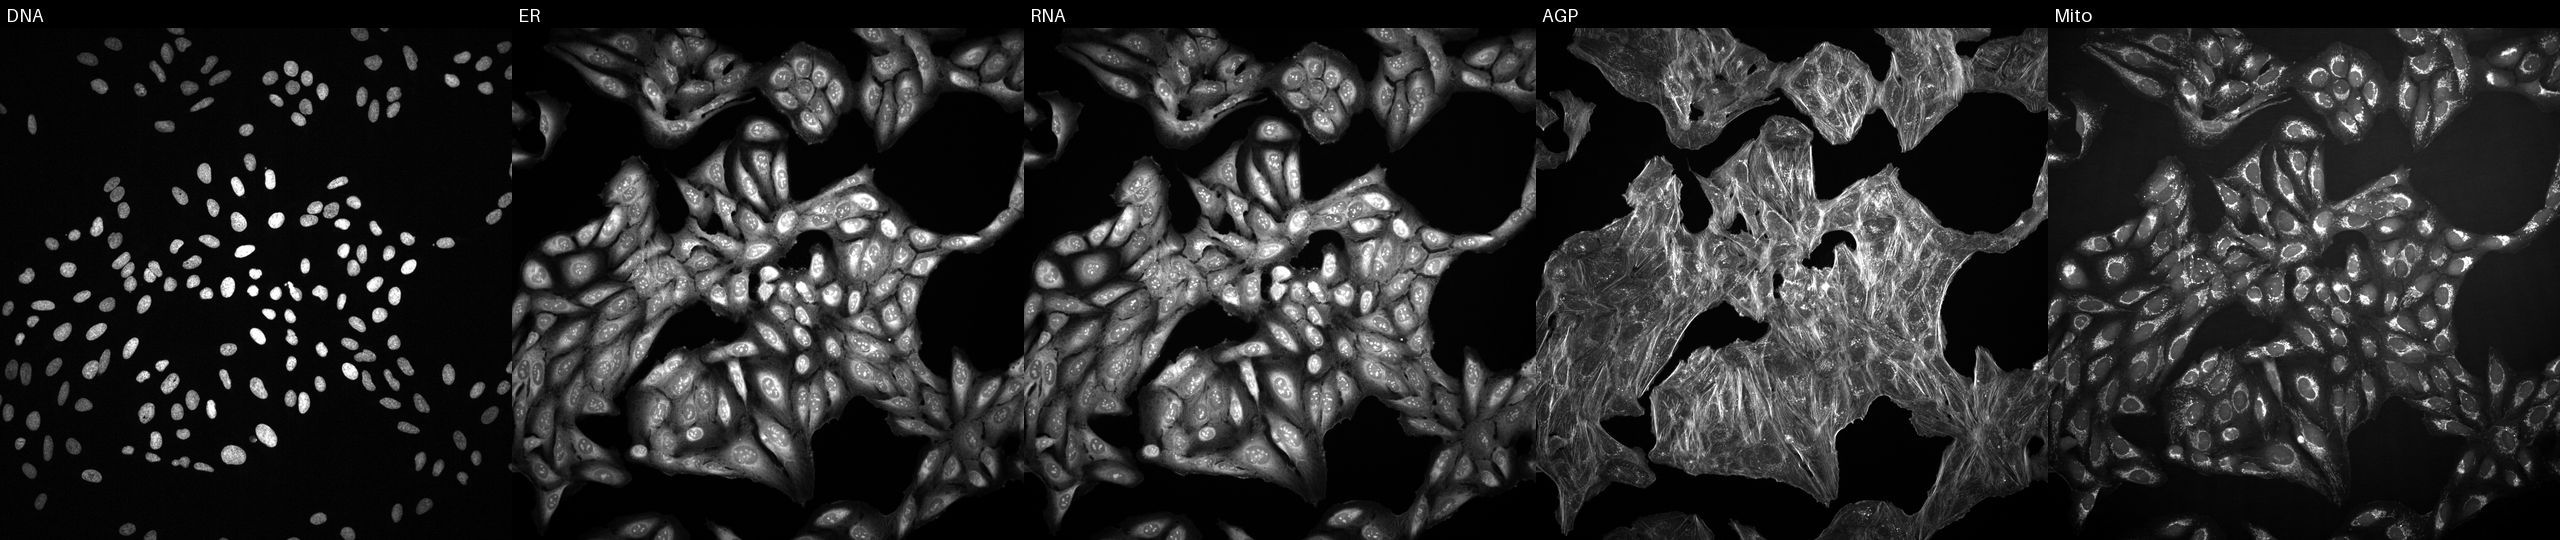
This image strip shows the five Cell Painting channels for a single field of U2OS cells perturbed with a small-molecule compound (JUMP id JCP2022_028645). From left to right: Hoechst 33342, concanavalin A, SYTO 14, phalloidin and WGA, MitoTracker. Source 2, plate 1053597936, well E16.